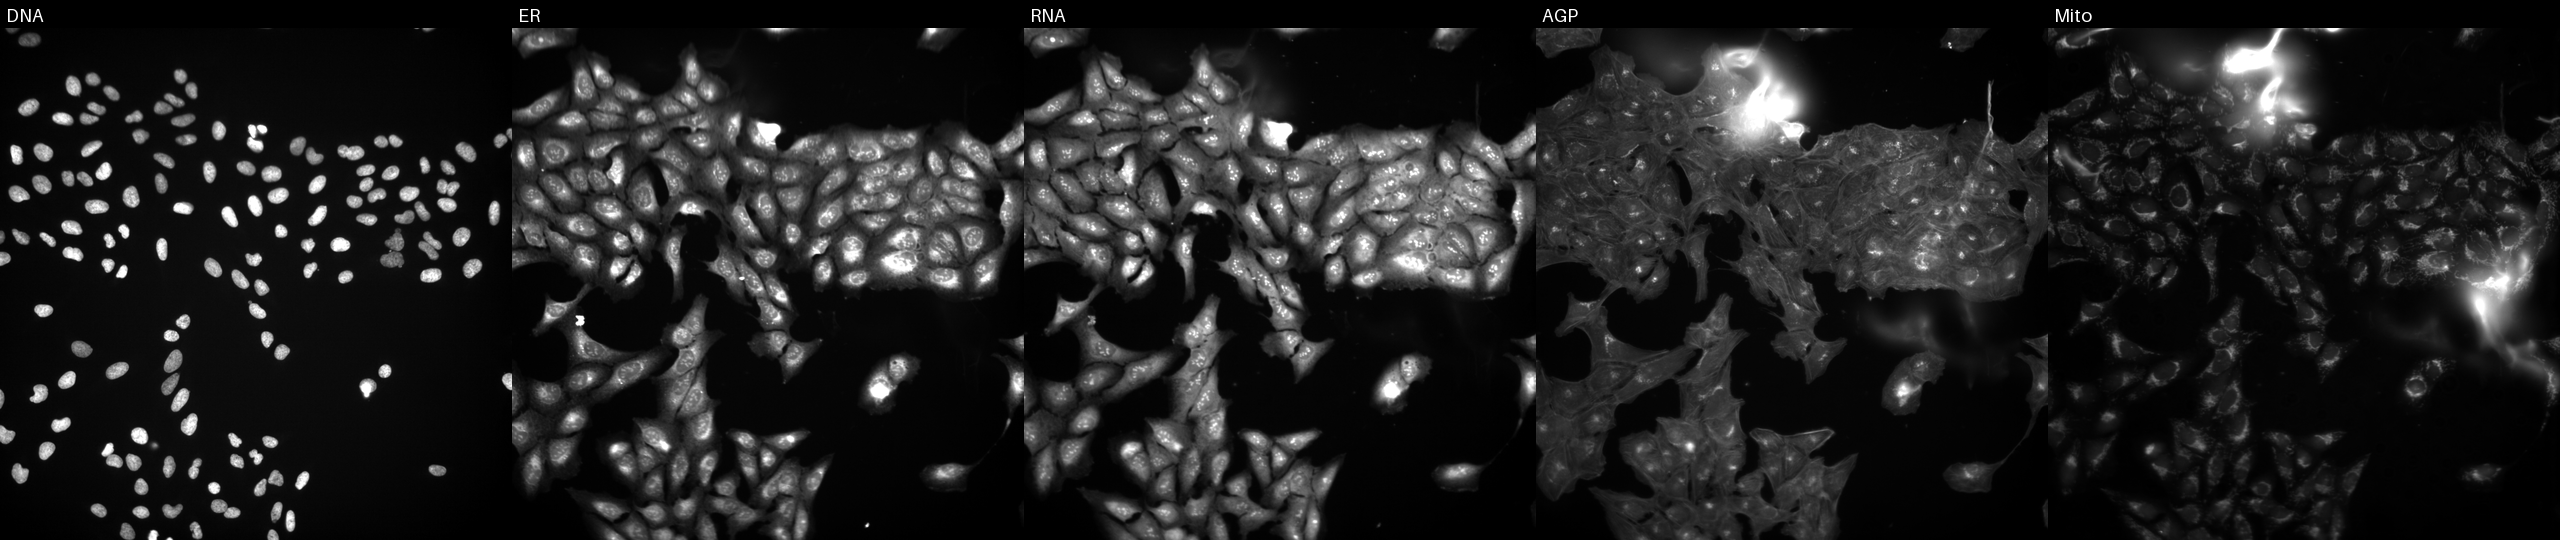
U2OS cells, Cell Painting assay, treated with a small-molecule compound [SMILES: CC1(O)c2ccccc2C(=O)N1CCc1ccccc1F] (JUMP id JCP2022_048317). Panels show, left to right, DNA, ER, RNA, AGP, and Mito. Each panel is percentile-stretched 16-bit fluorescence. Source 3, plate BR5867b3, well A16.